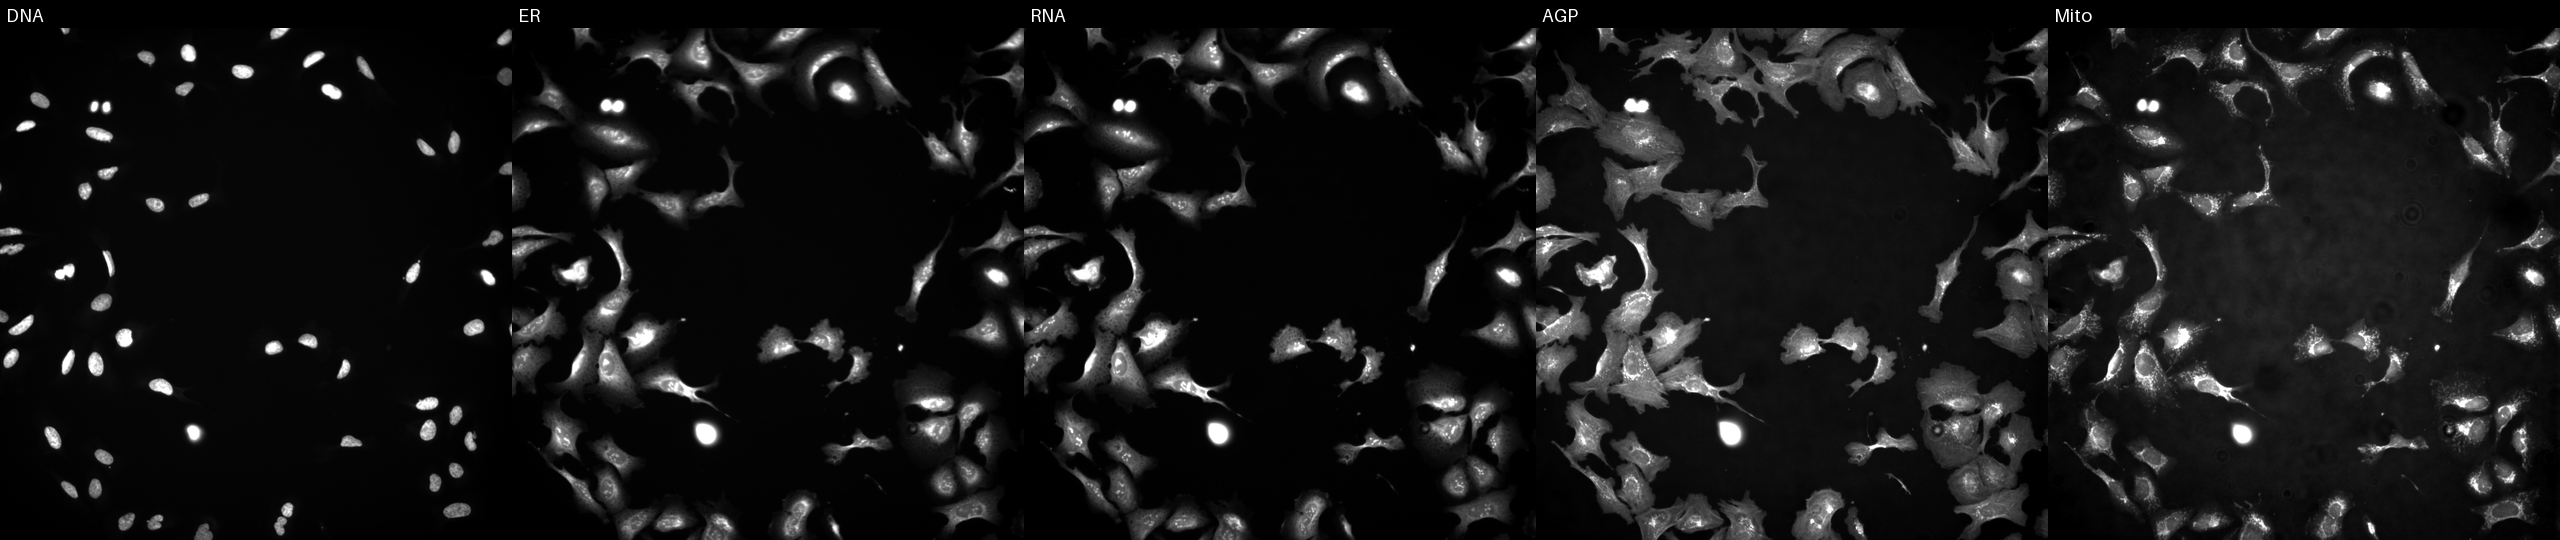
JUMP Cell Painting — ORF plate. U2OS cells transduced with an ORF construct for SLAMF6 (JUMP id JCP2022_914234). From left to right: DNA (nuclei); ER (endoplasmic reticulum); RNA (nucleoli and cytoplasmic RNA); AGP (actin cytoskeleton, Golgi, and plasma membrane); Mito (mitochondria).